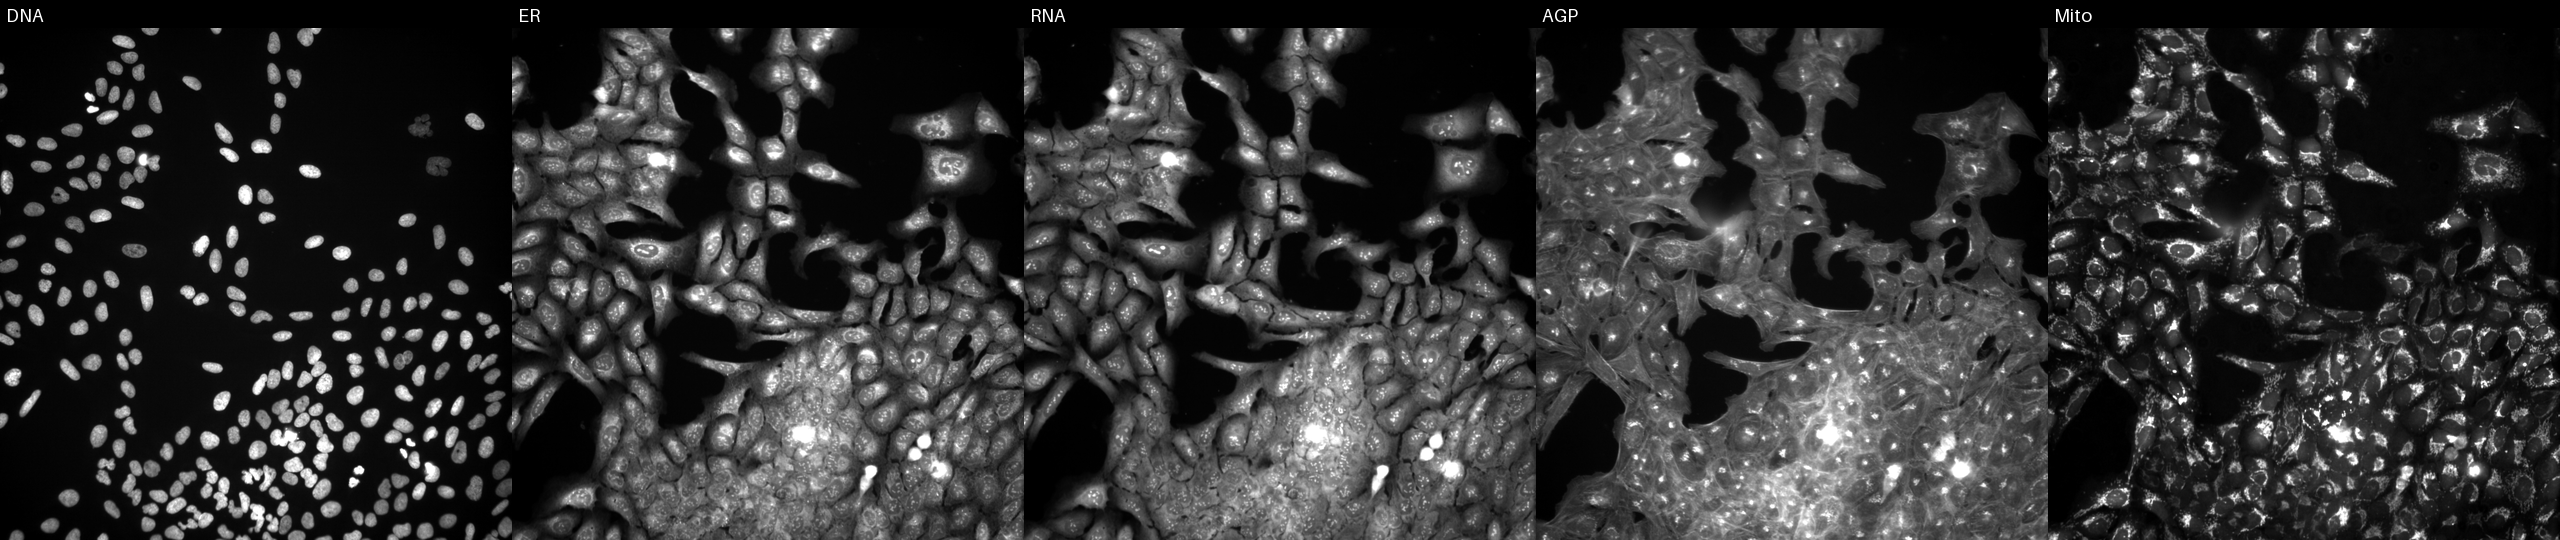
Five-channel Cell Painting image of U2OS cells treated with a small-molecule compound. Channels (left→right): DNA, ER, RNA, AGP, and Mito. Source 3, plate BR5867b3, well B15.